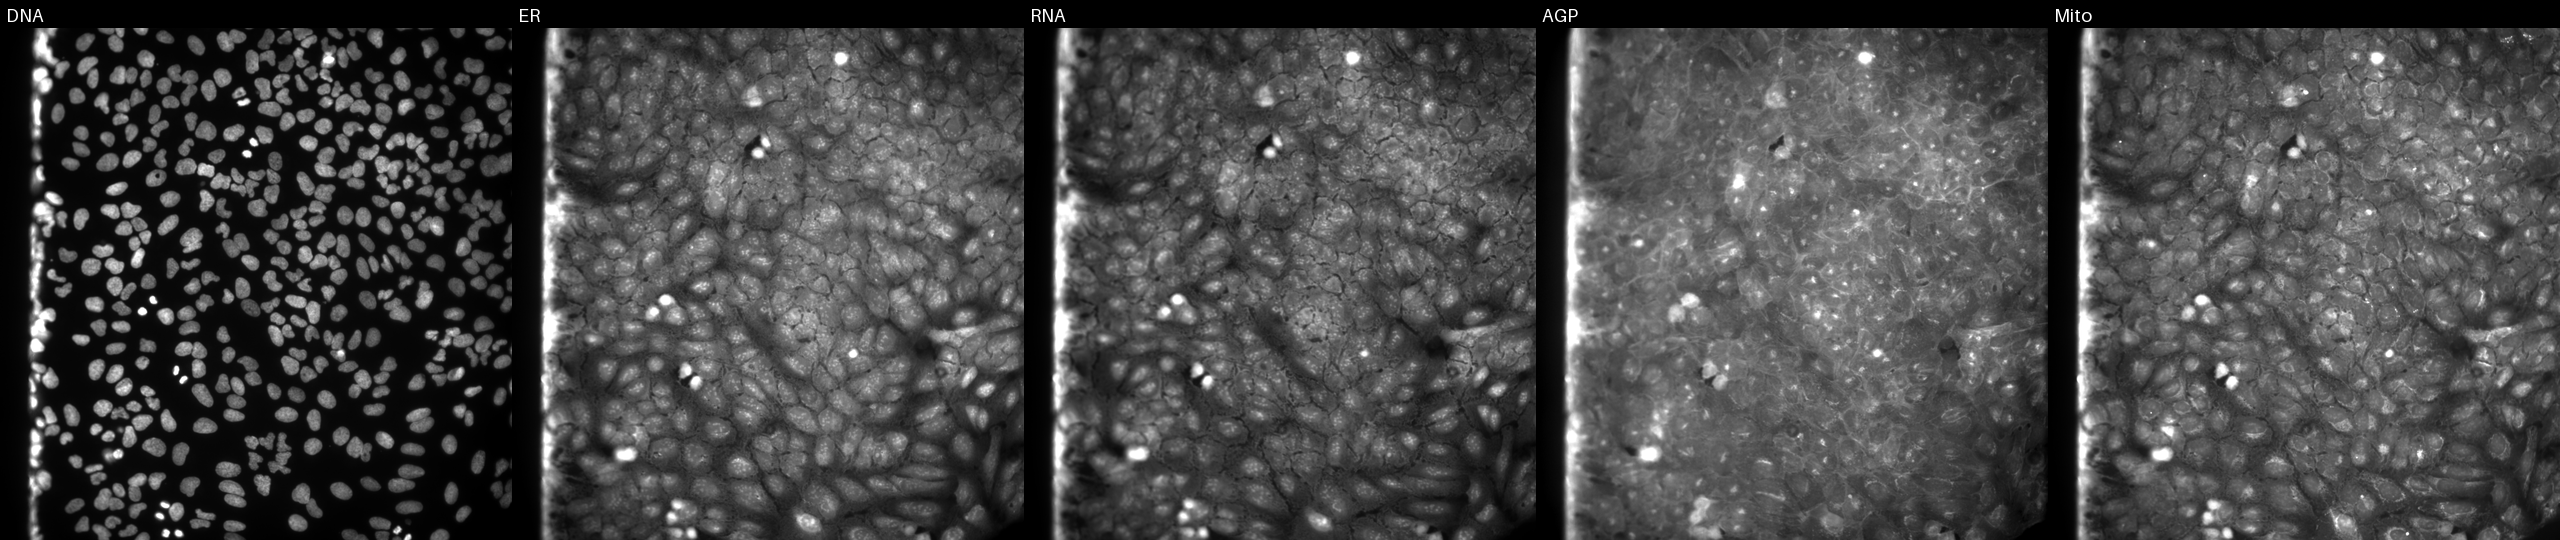
JUMP Cell Painting — COMPOUND plate. U2OS cells treated with DMSO vehicle only (negative control) (JUMP id JCP2022_033924). Panels show, left to right, Hoechst 33342, concanavalin A, SYTO 14, phalloidin and WGA, MitoTracker. Source 9, plate GR00003382, well J02.